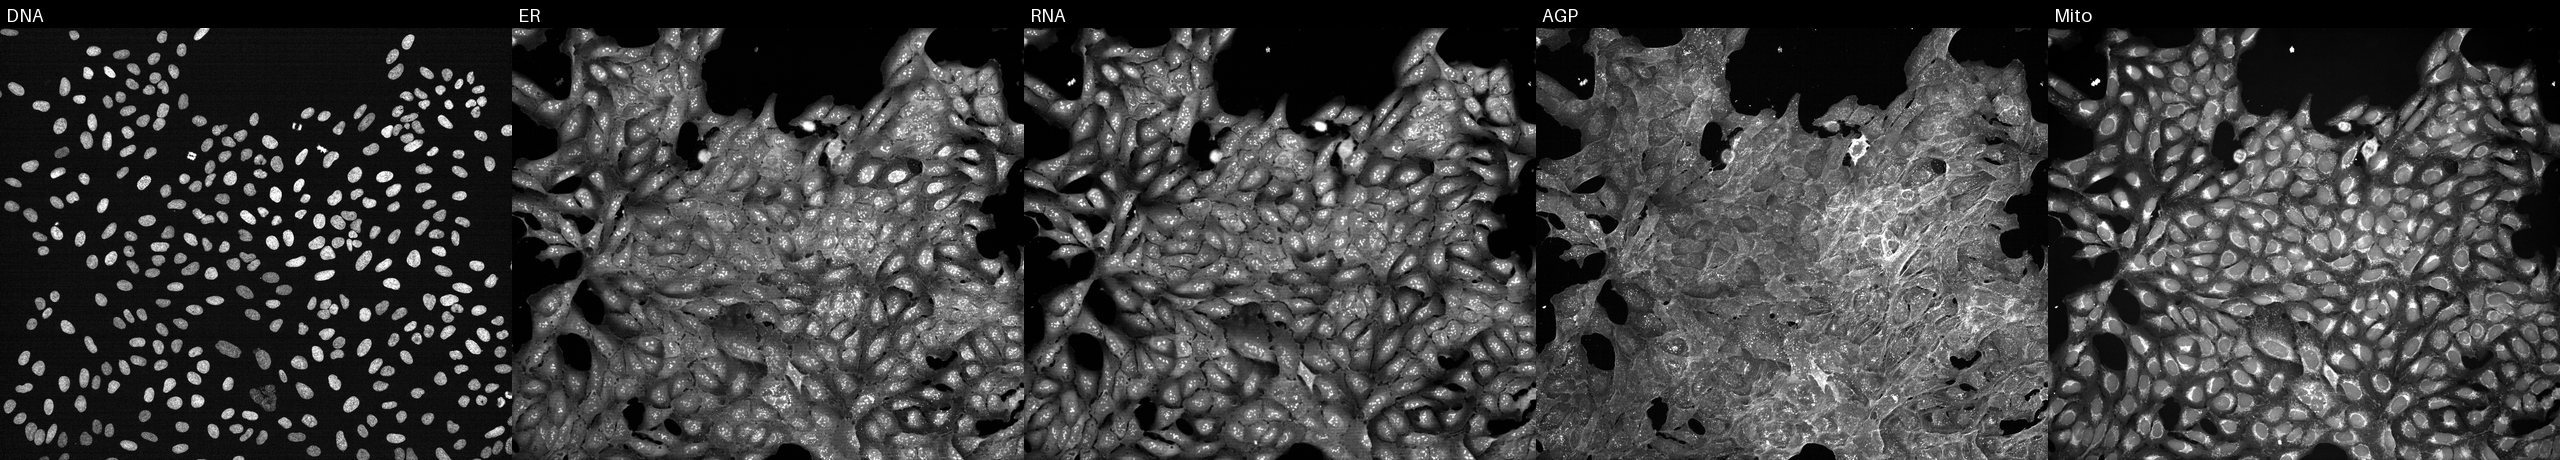
From left to right: DNA, ER, RNA, AGP, and Mito. U2OS osteosarcoma cells perturbed with a small-molecule compound (InChIKey UMUPQWIGCOZEOY-UHFFFAOYSA-N). Cell Painting assay, JUMP-CP dataset. Source 7, plate CP2-SC1-25, well D24.